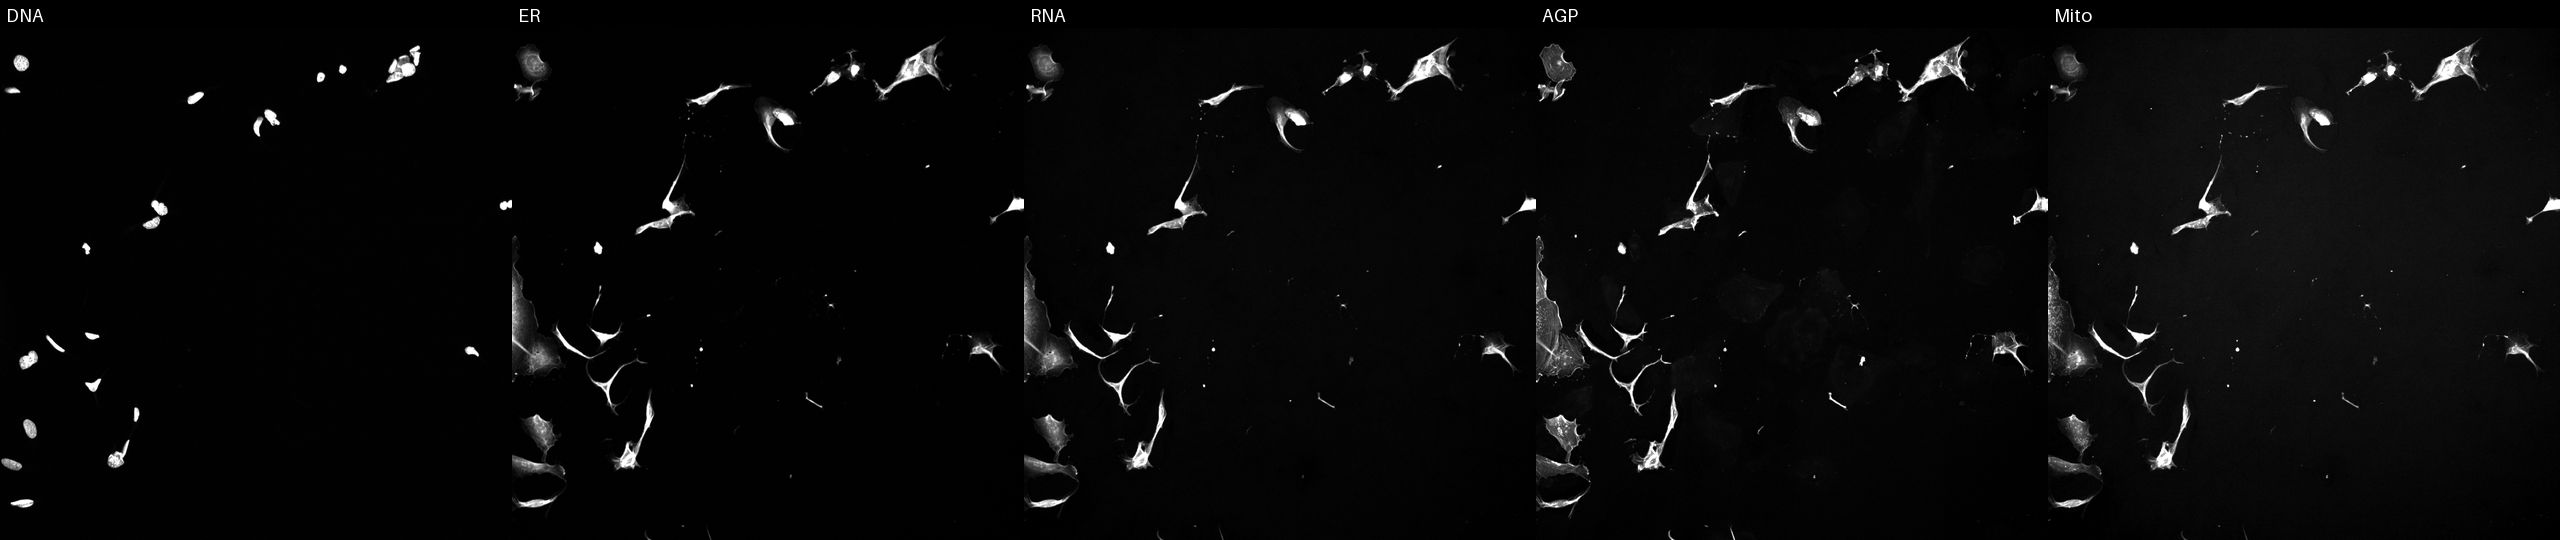
Channels (left→right): DNA, ER, RNA, AGP, and Mito. U2OS osteosarcoma cells treated with a small-molecule compound (InChIKey MAASHDQFQDDECQ-UHFFFAOYSA-N). Cell Painting assay, JUMP-CP dataset. Source 5, plate ACPJUM012, well C19.